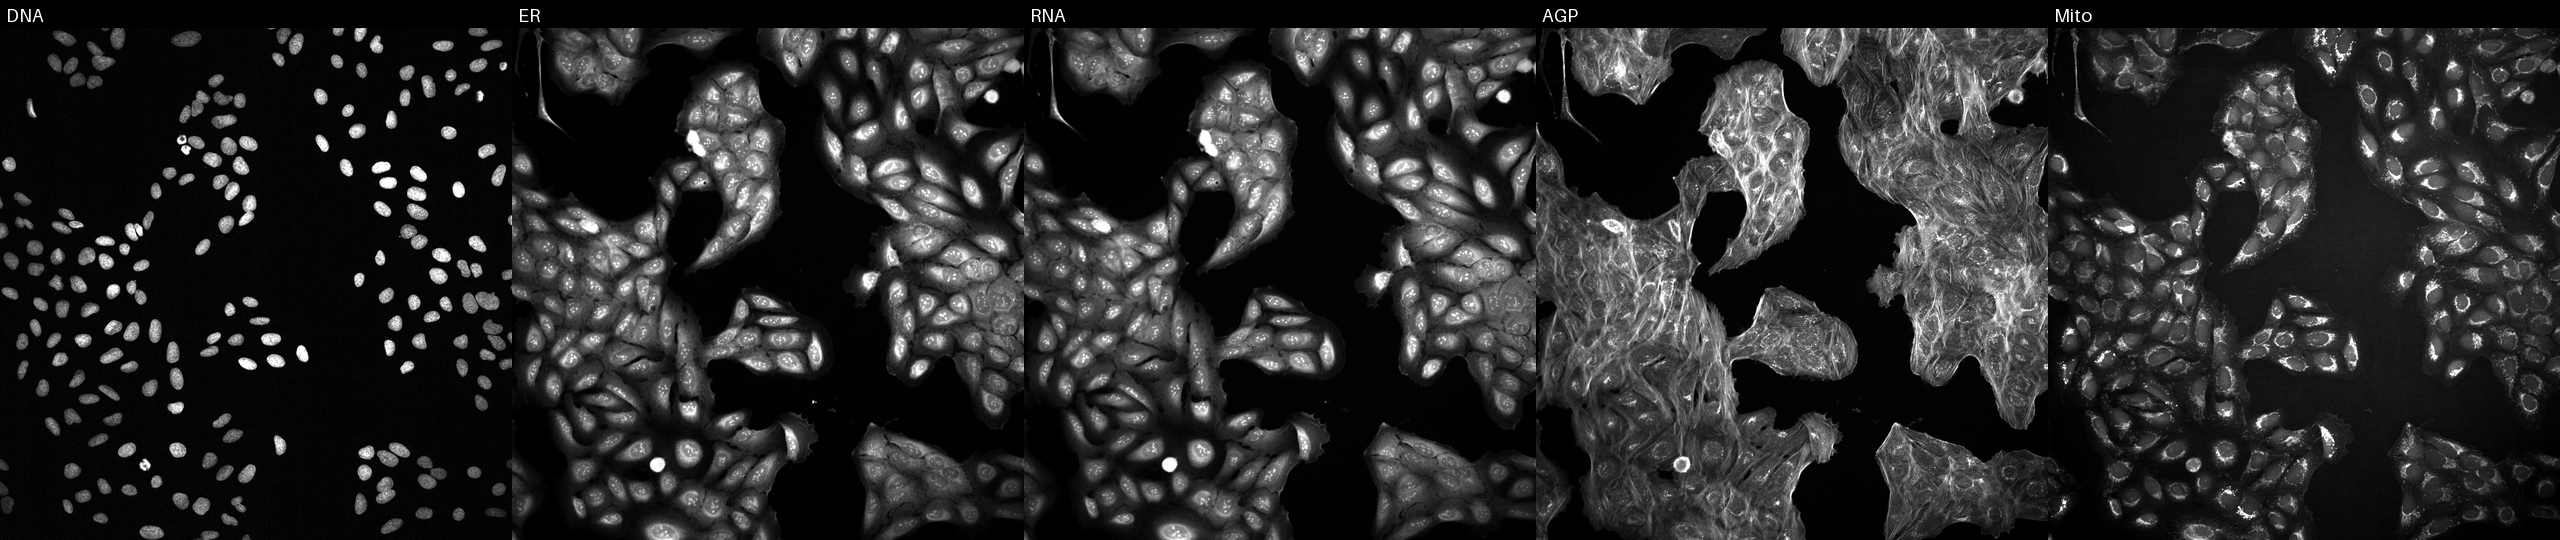
U2OS cells, Cell Painting assay, with an unidentified perturbation (not annotated in JUMP metadata). From left to right: DNA (nuclei); ER (endoplasmic reticulum); RNA (nucleoli and cytoplasmic RNA); AGP (actin cytoskeleton, Golgi, and plasma membrane); Mito (mitochondria). Each panel is percentile-stretched 16-bit fluorescence.